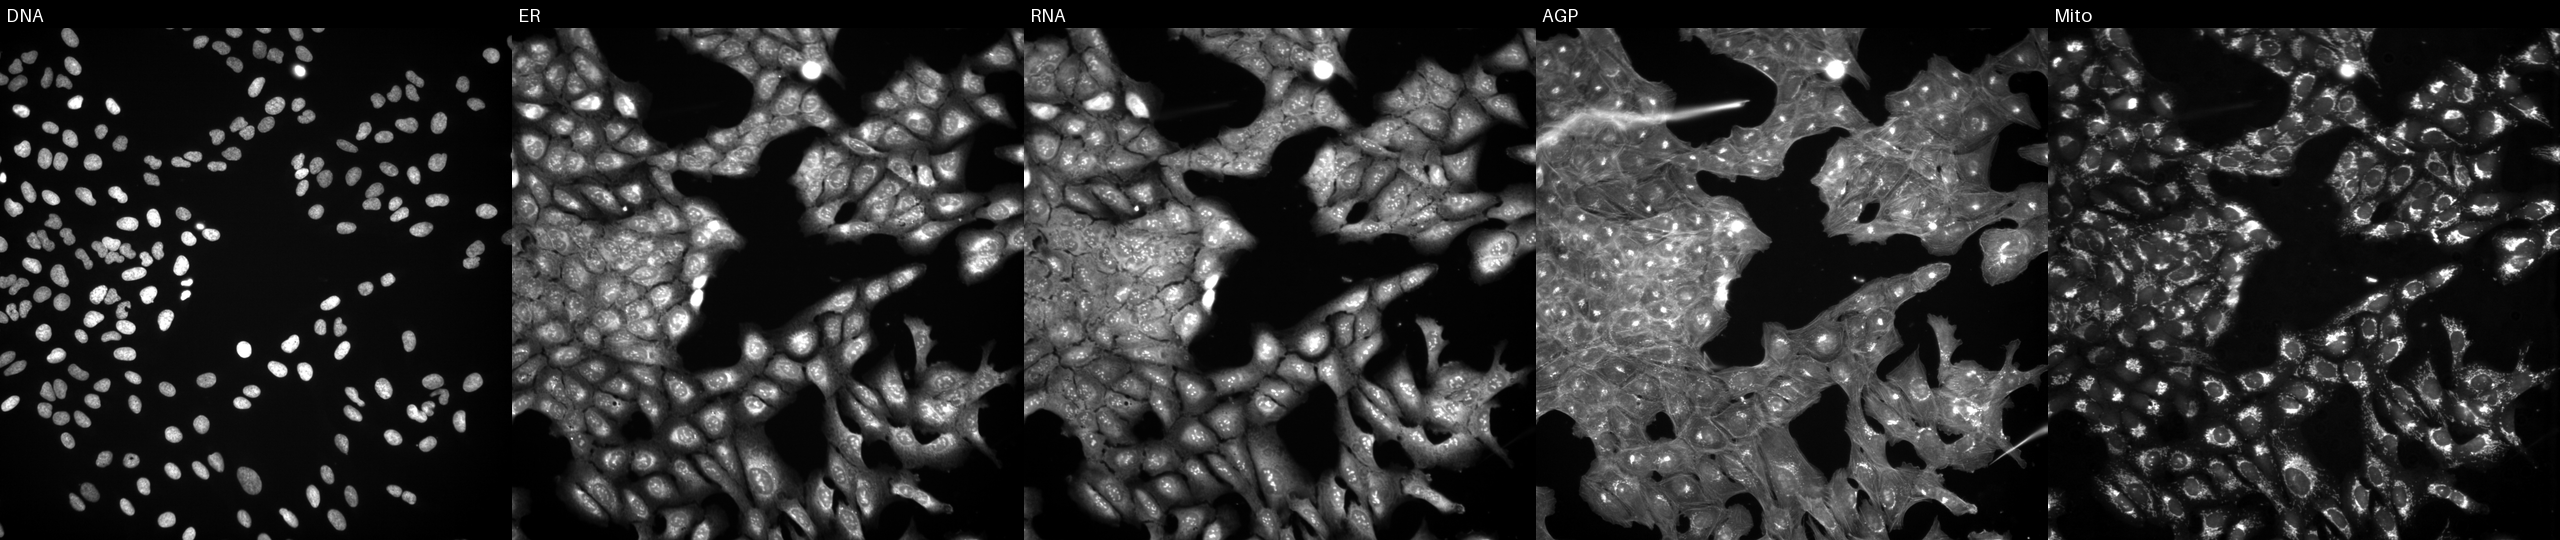
JUMP Cell Painting — COMPOUND plate. U2OS cells perturbed with a small-molecule compound (InChIKey RAJVKJIQBKUTFF-UHFFFAOYSA-N). The five panels, left to right, show DNA (nuclei); ER (endoplasmic reticulum); RNA (nucleoli and cytoplasmic RNA); AGP (actin cytoskeleton, Golgi, and plasma membrane); Mito (mitochondria). Source 3, plate BR5867b3, well C17.